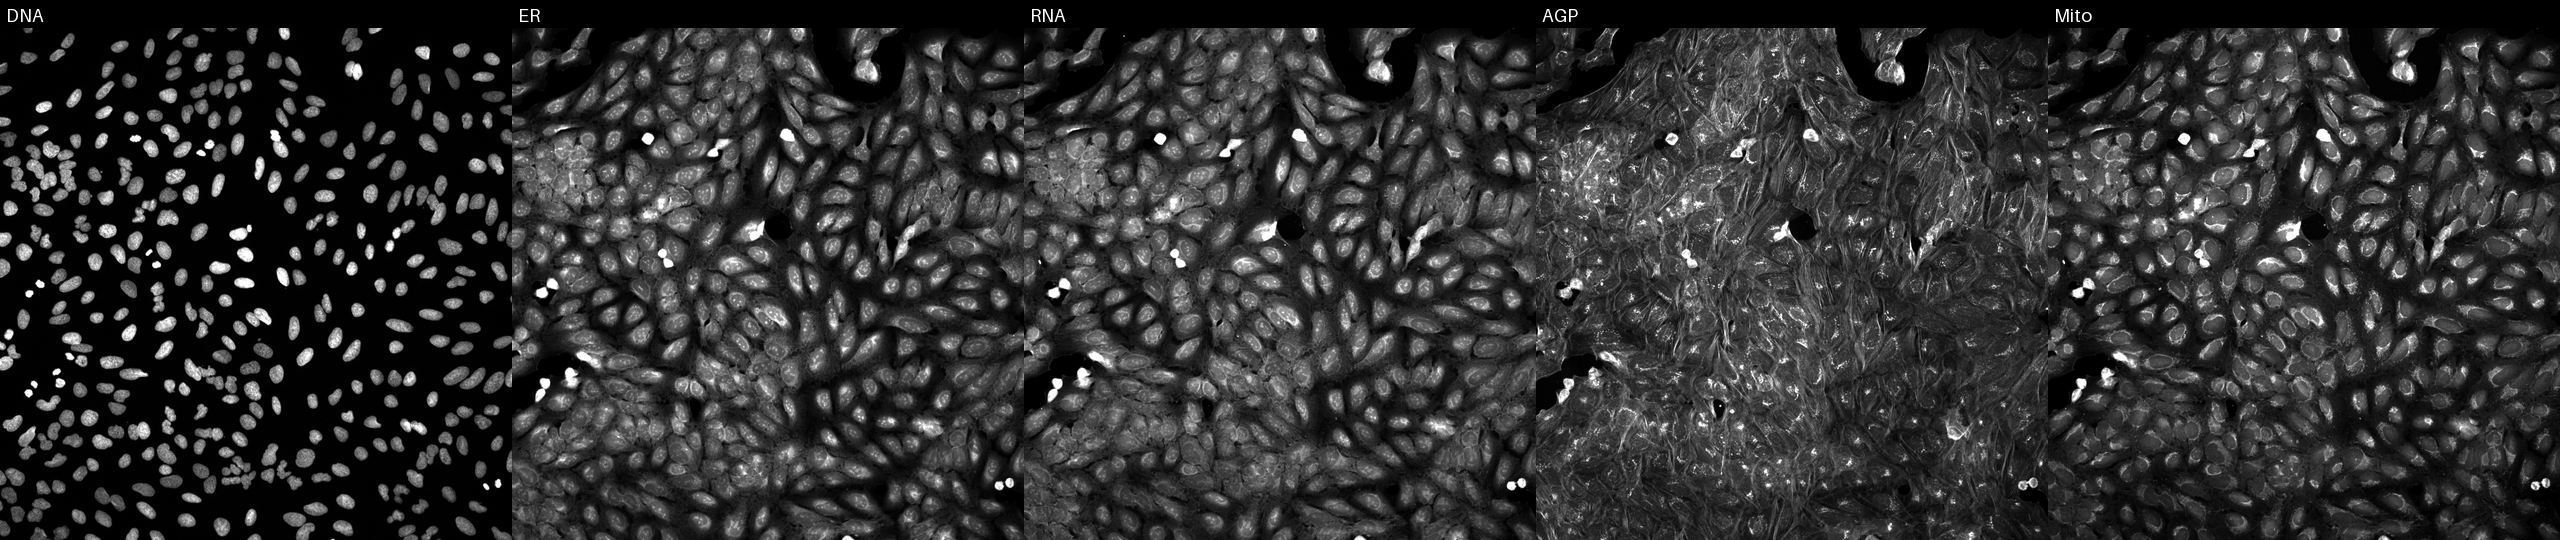
Five-channel Cell Painting image of U2OS cells perturbed with a small-molecule compound (InChIKey UUSMMBILSPOSKK-UHFFFAOYSA-N). The five panels, left to right, show DNA, ER, RNA, AGP, and Mito.